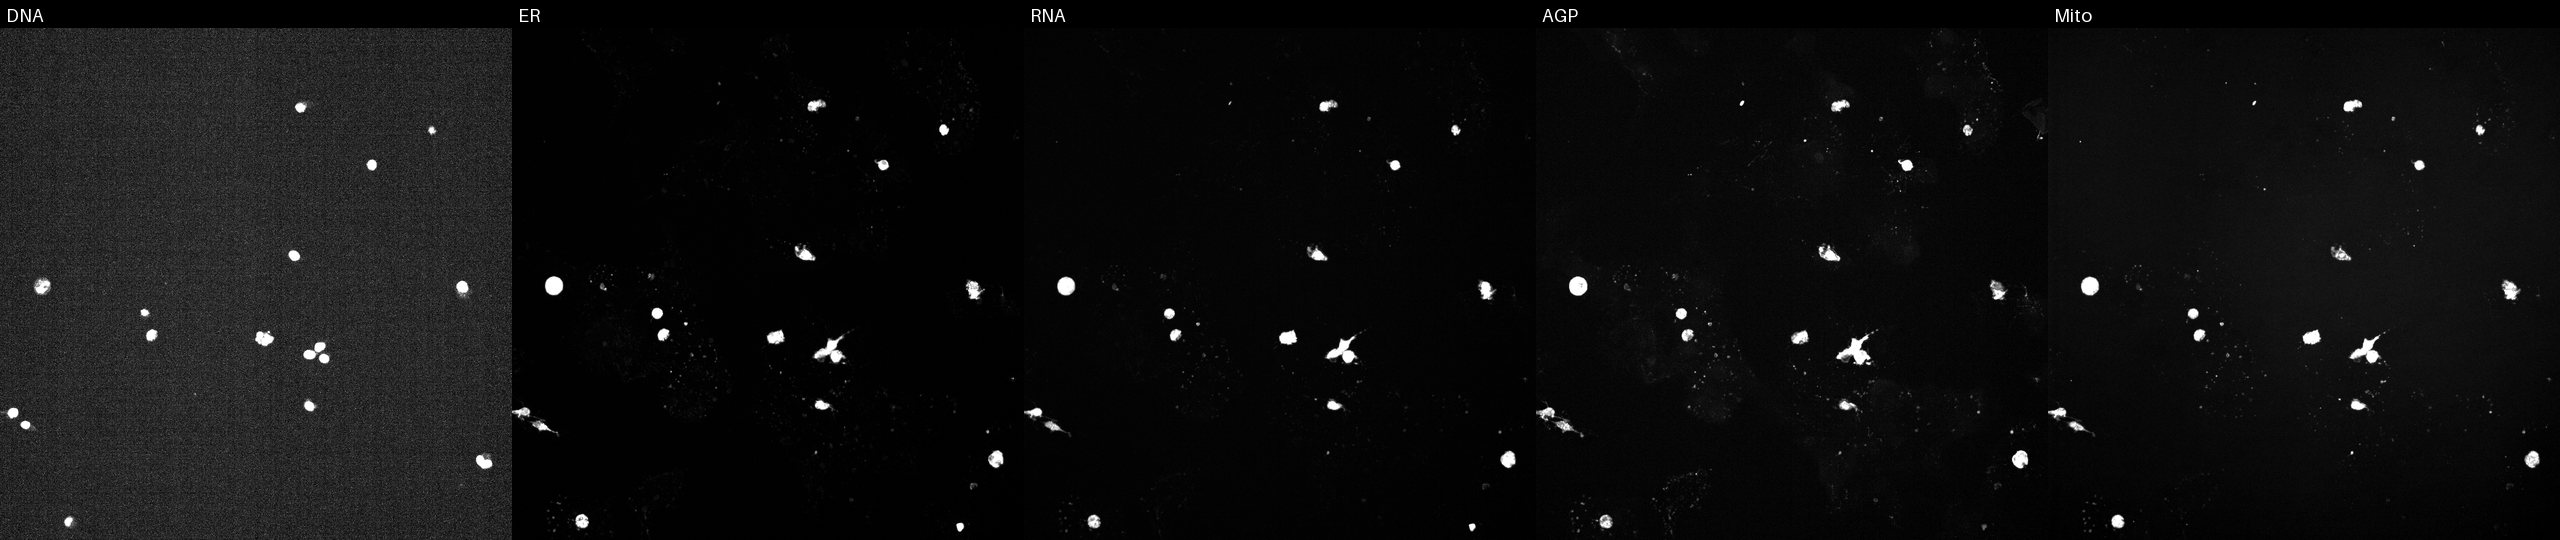
This image strip shows the five Cell Painting channels for a single field of U2OS cells exposed to a small-molecule compound [SMILES: NC(=O)Nc1cc(-c2cccc(F)c2)sc1C(=O)NC1CCCNC1]. Channels (left→right): Hoechst 33342, concanavalin A, SYTO 14, phalloidin and WGA, MitoTracker. Source 6, plate 110000293093, well F22.